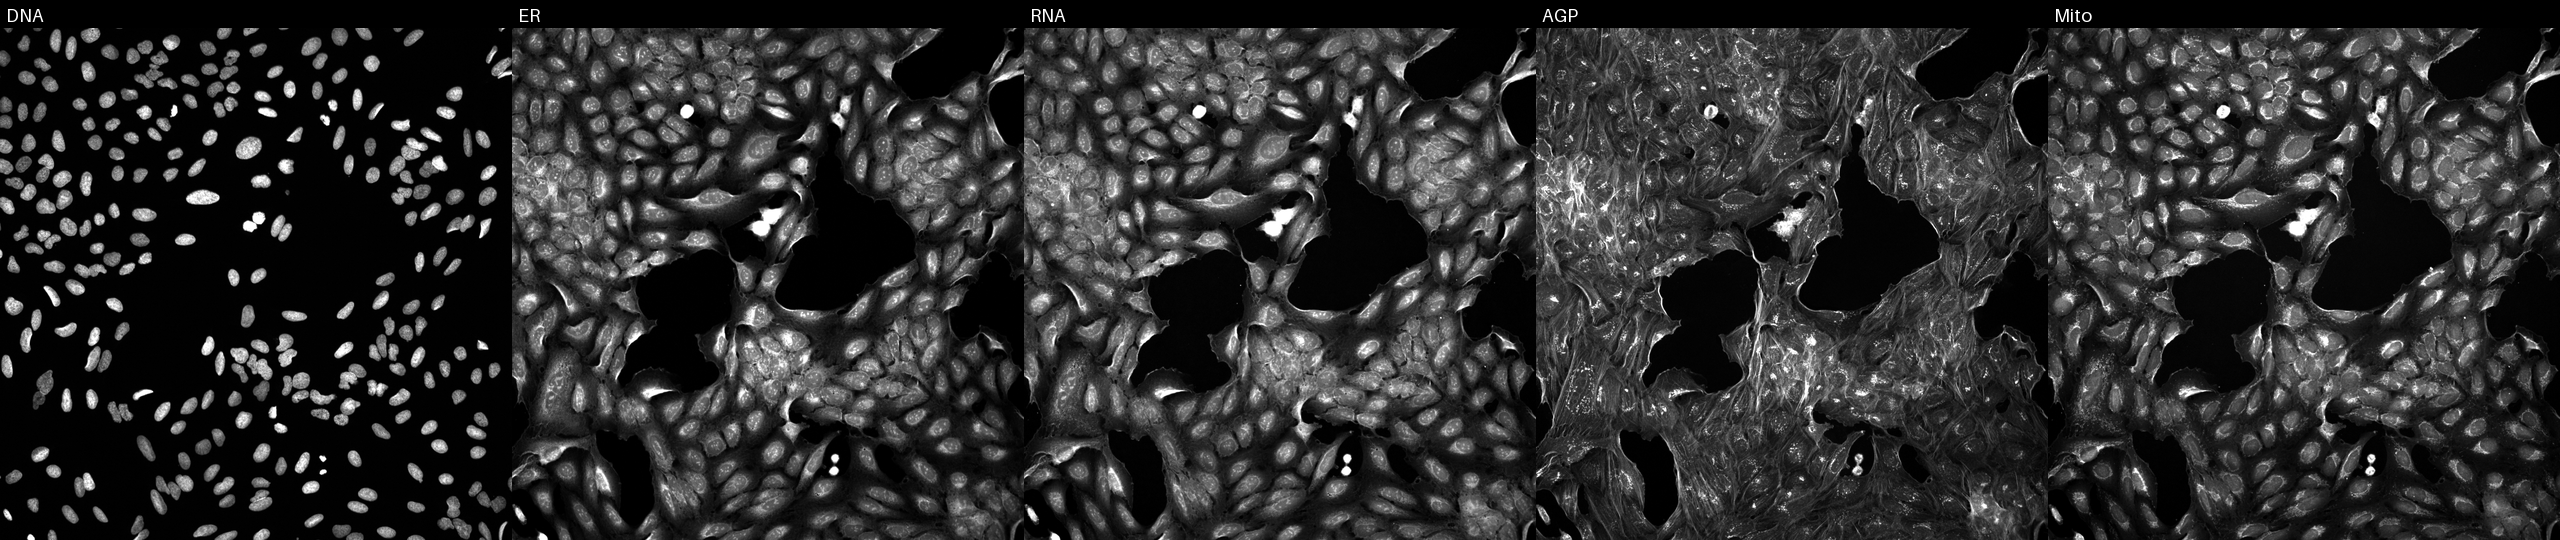
High-content fluorescence microscopy (Cell Painting). Cell line: U2OS. Perturbation: exposed to a small-molecule compound (JUMP id JCP2022_071824). The five panels, left to right, show Hoechst 33342, concanavalin A, SYTO 14, phalloidin and WGA, MitoTracker. Source 5, plate APTJUM106, well H18.